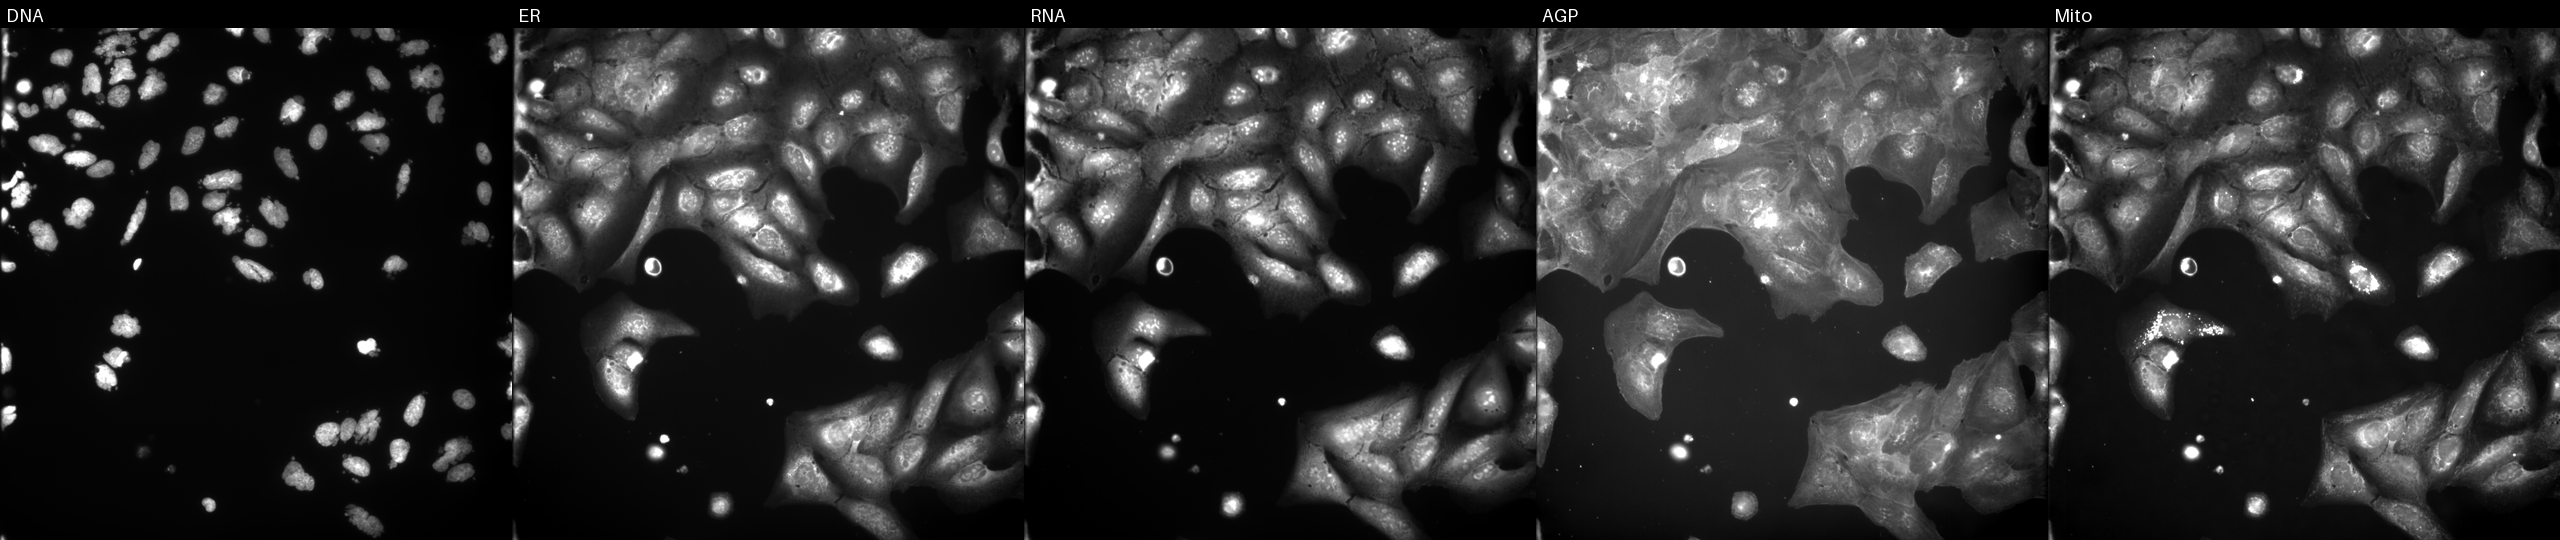
Five-channel Cell Painting image of U2OS cells exposed to the positive-control compound AMG900. Channels (left→right): DNA, ER, RNA, AGP, and Mito. Source 9, plate GR00003381, well B25.